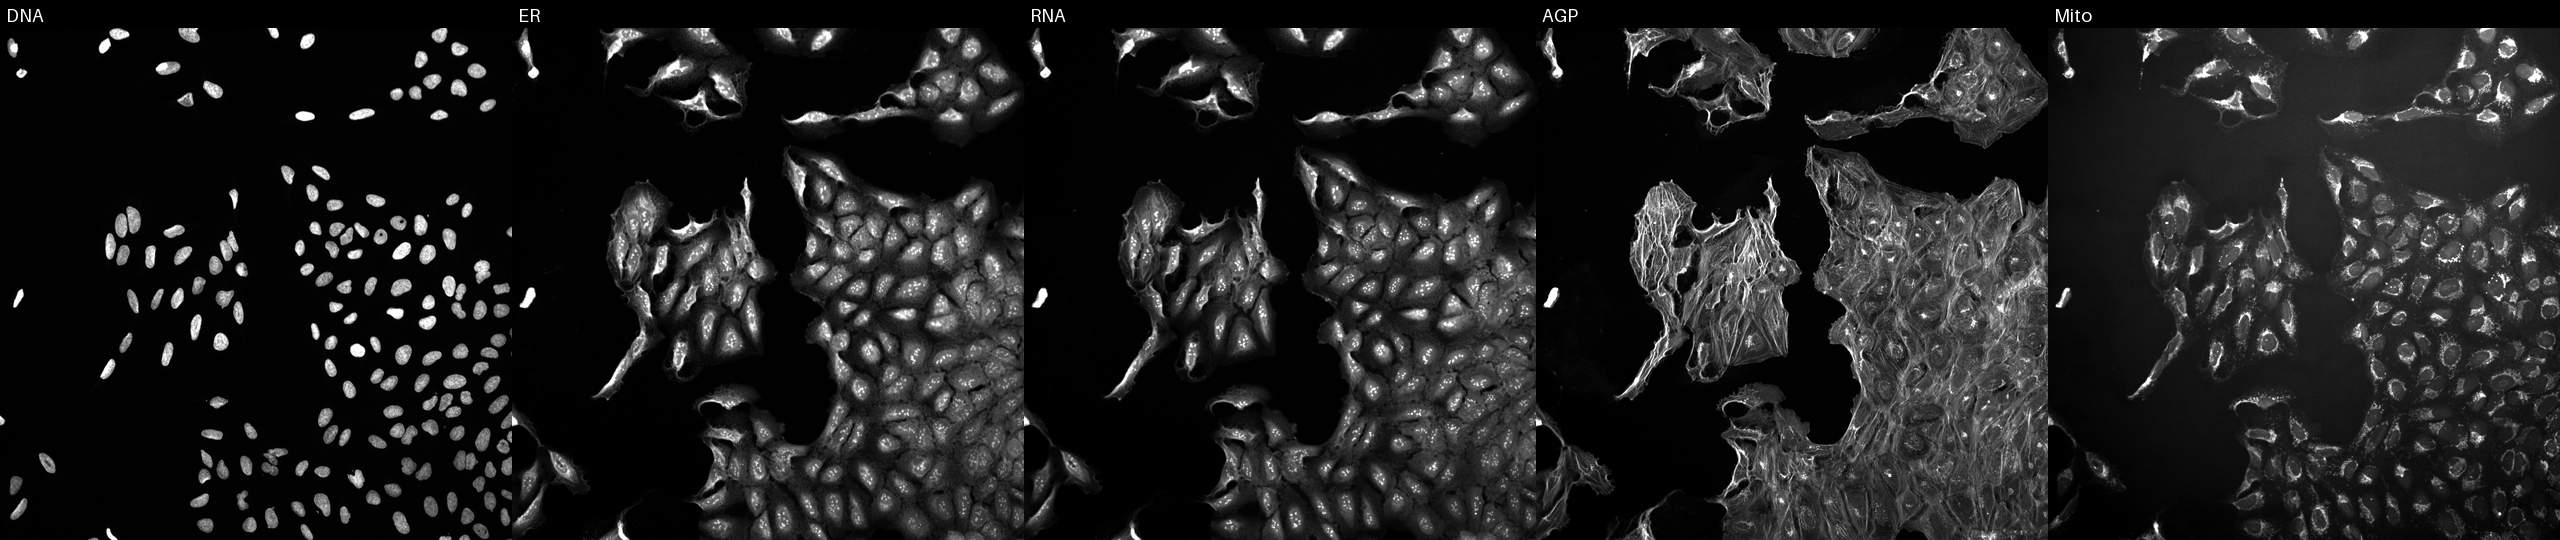
U2OS cells, Cell Painting assay, exposed to a small-molecule compound (InChIKey MVCQKIKWYUURMU-UHFFFAOYSA-N). Channels (left→right): DNA, ER, RNA, AGP, and Mito. Each panel is percentile-stretched 16-bit fluorescence.